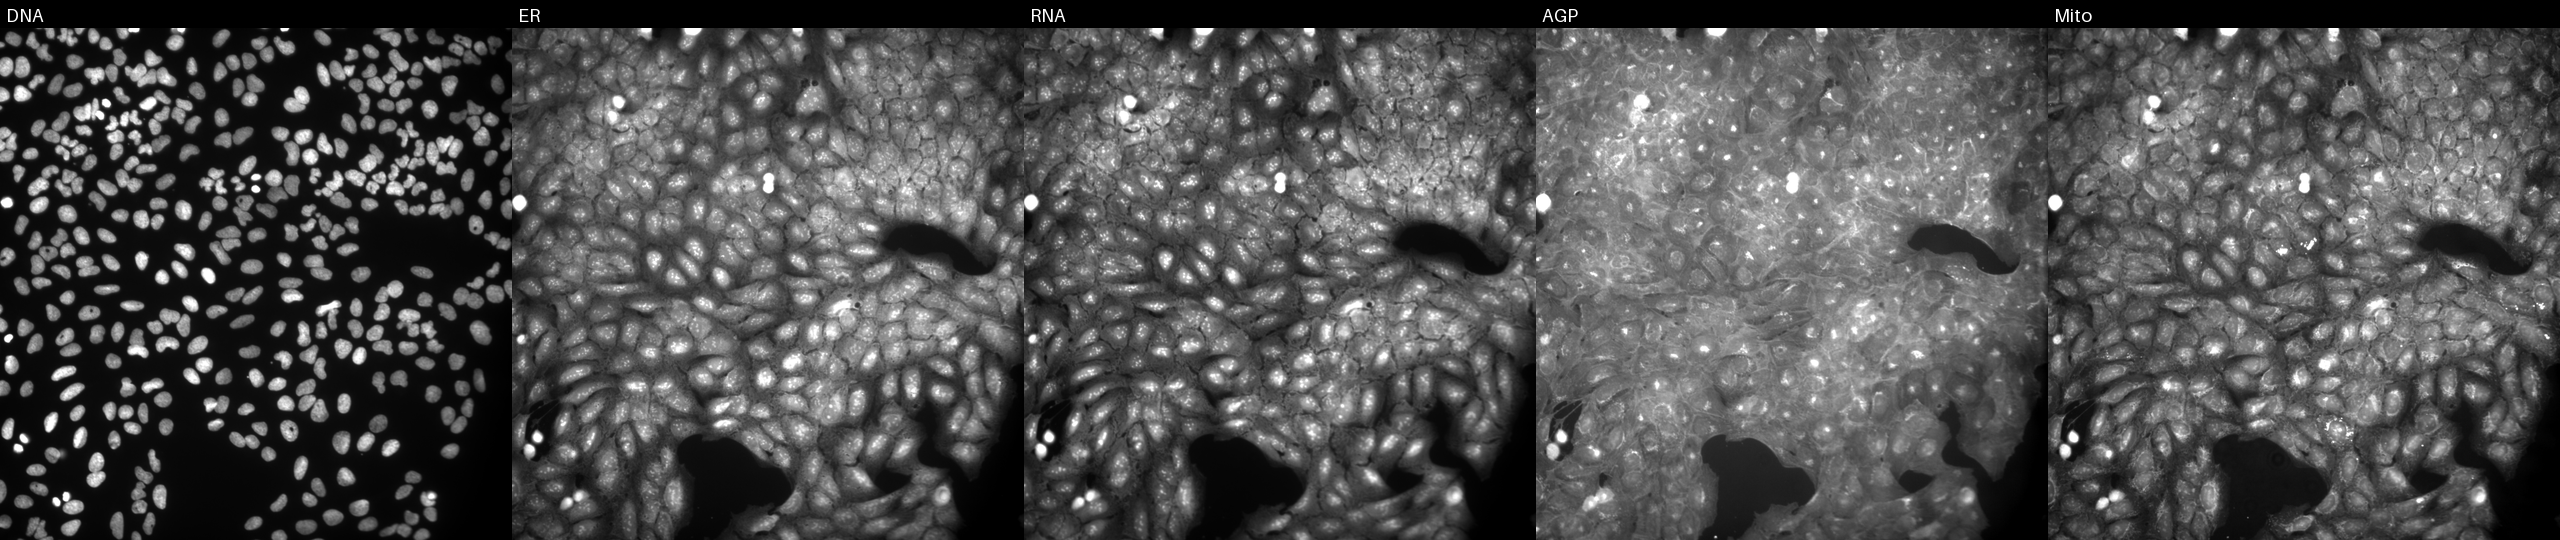
The five panels, left to right, show Hoechst 33342, concanavalin A, SYTO 14, phalloidin and WGA, MitoTracker. U2OS osteosarcoma cells exposed to a small-molecule compound (InChIKey NUEJFDWDVOUORI-UHFFFAOYSA-N) (JUMP id JCP2022_061386). Cell Painting assay, JUMP-CP dataset. Source 9, plate GR00003382, well S37.